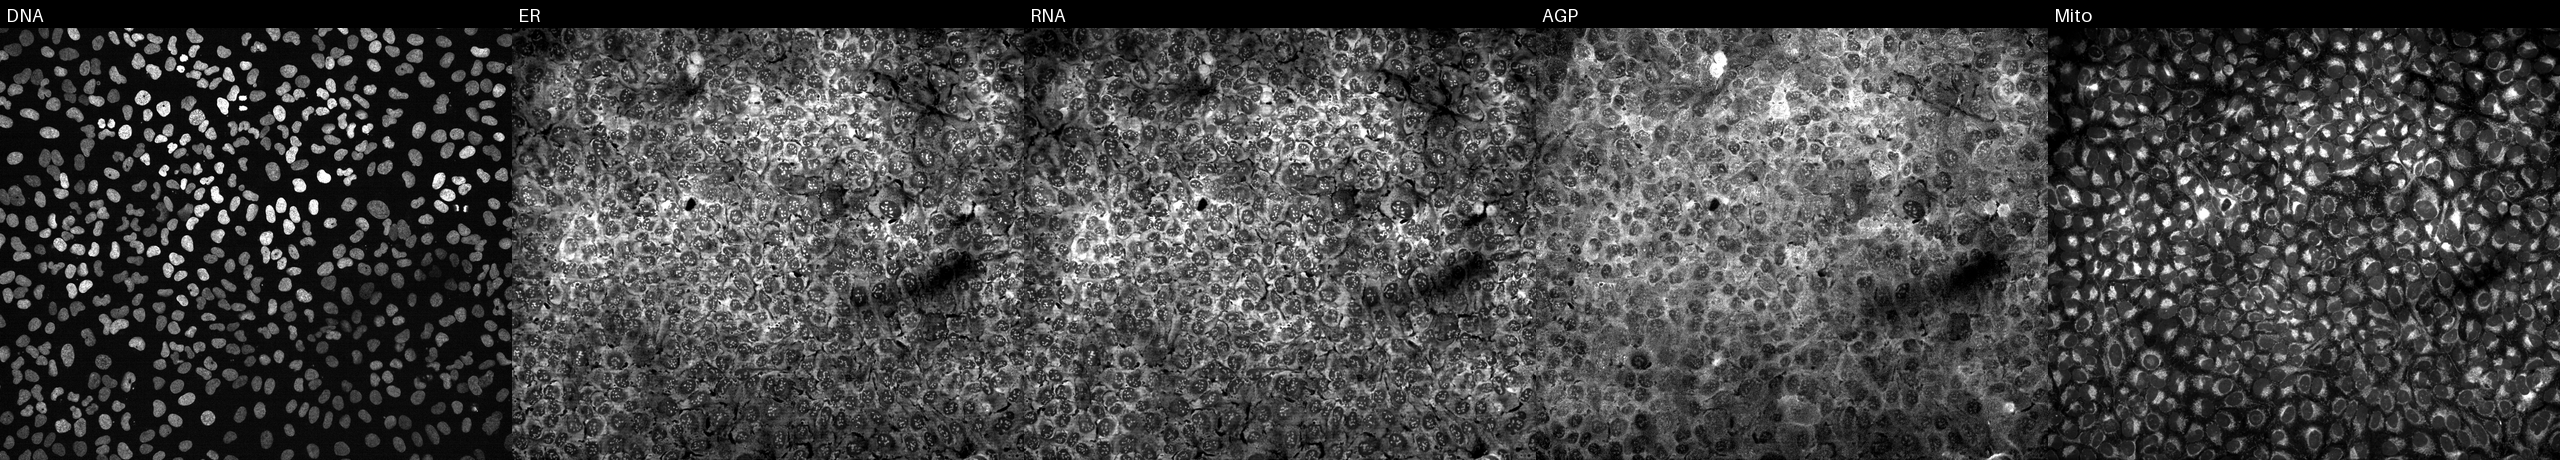
JUMP Cell Painting — CRISPR plate. U2OS cells following CRISPR knockout of SAMHD1 (JUMP id JCP2022_806173). Channels (left→right): DNA, ER, RNA, AGP, and Mito.